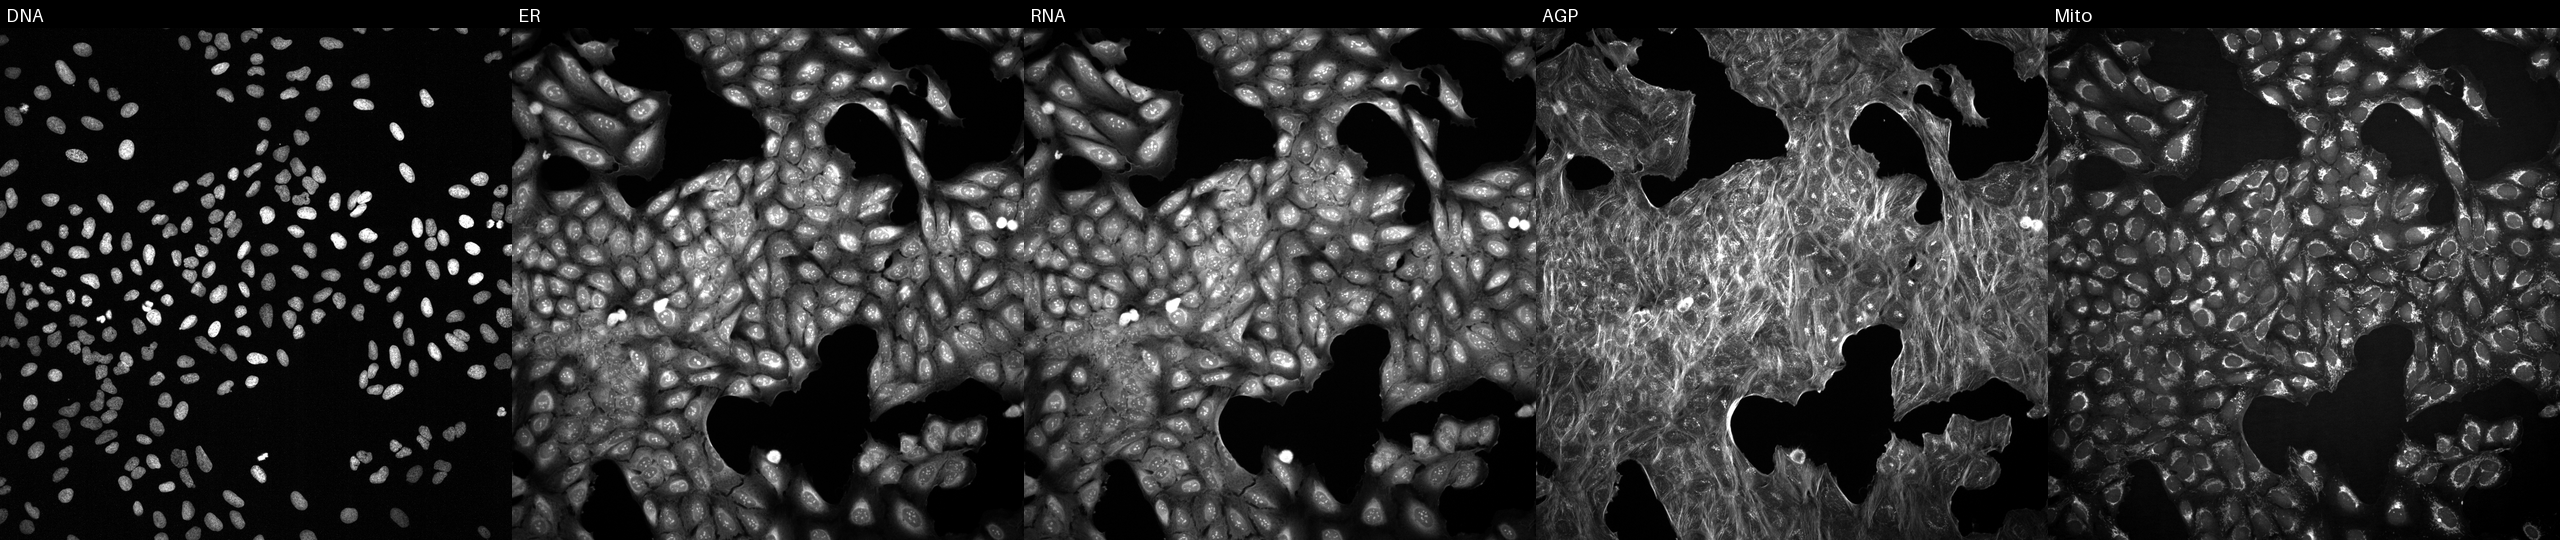
Channels (left→right): Hoechst 33342, concanavalin A, SYTO 14, phalloidin and WGA, MitoTracker. U2OS osteosarcoma cells exposed to a small-molecule compound (InChIKey CCMTYGVVIUMSIB-UHFFFAOYSA-N) [SMILES: C#CCNC(=O)c1ccc(NS(=O)(=O)C=Cc2ccccc2)cc1] (JUMP id JCP2022_010232). Cell Painting assay, JUMP-CP dataset.